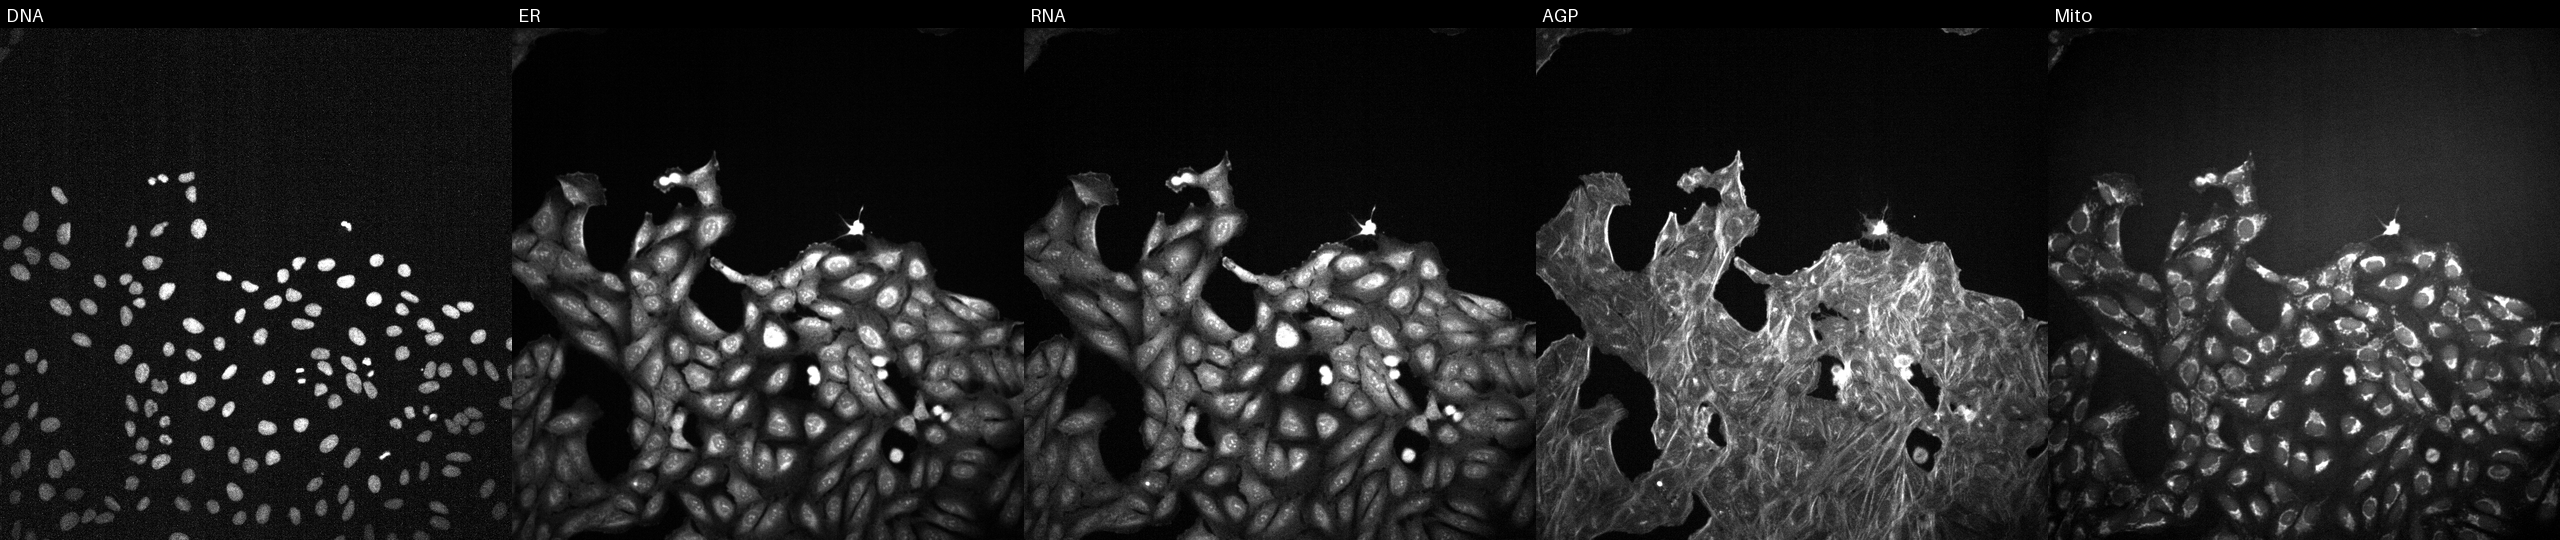
JUMP Cell Painting — TARGET2 plate. U2OS cells treated with DMSO vehicle only (negative control) (JUMP id JCP2022_033924). Panels show, left to right, DNA, ER, RNA, AGP, and Mito. Source 2, plate 1053599503, well F14.